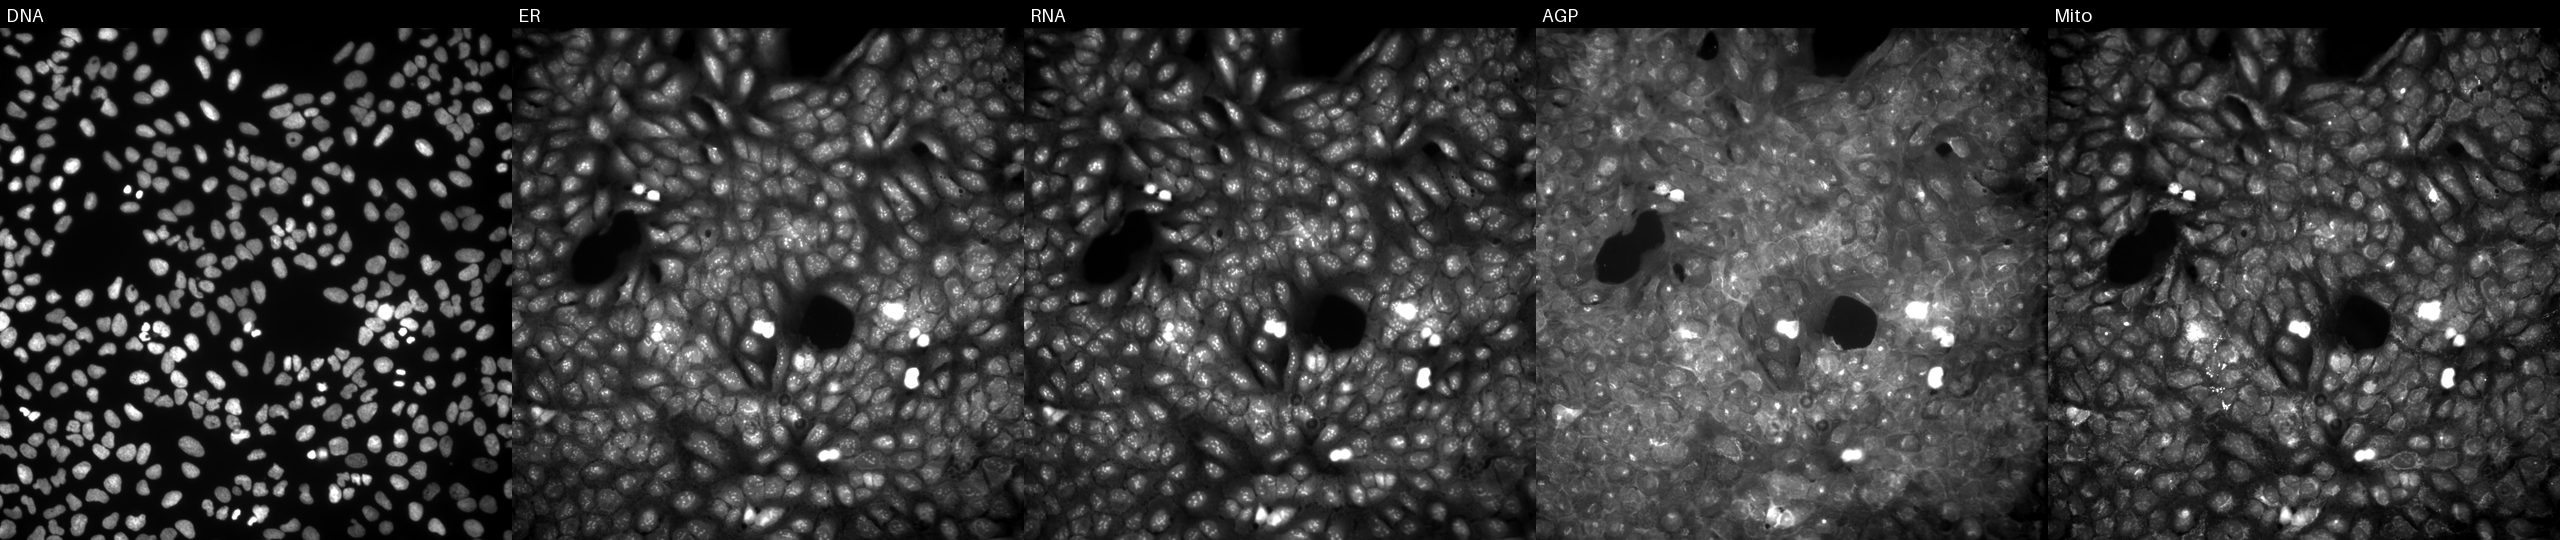
This image strip shows the five Cell Painting channels for a single field of U2OS cells perturbed with a small-molecule compound [SMILES: O=C(COc1ccc2ccc(=O)oc2c1)OCc1ccccc1]. Channels (left→right): DNA (nuclei); ER (endoplasmic reticulum); RNA (nucleoli and cytoplasmic RNA); AGP (actin cytoskeleton, Golgi, and plasma membrane); Mito (mitochondria).